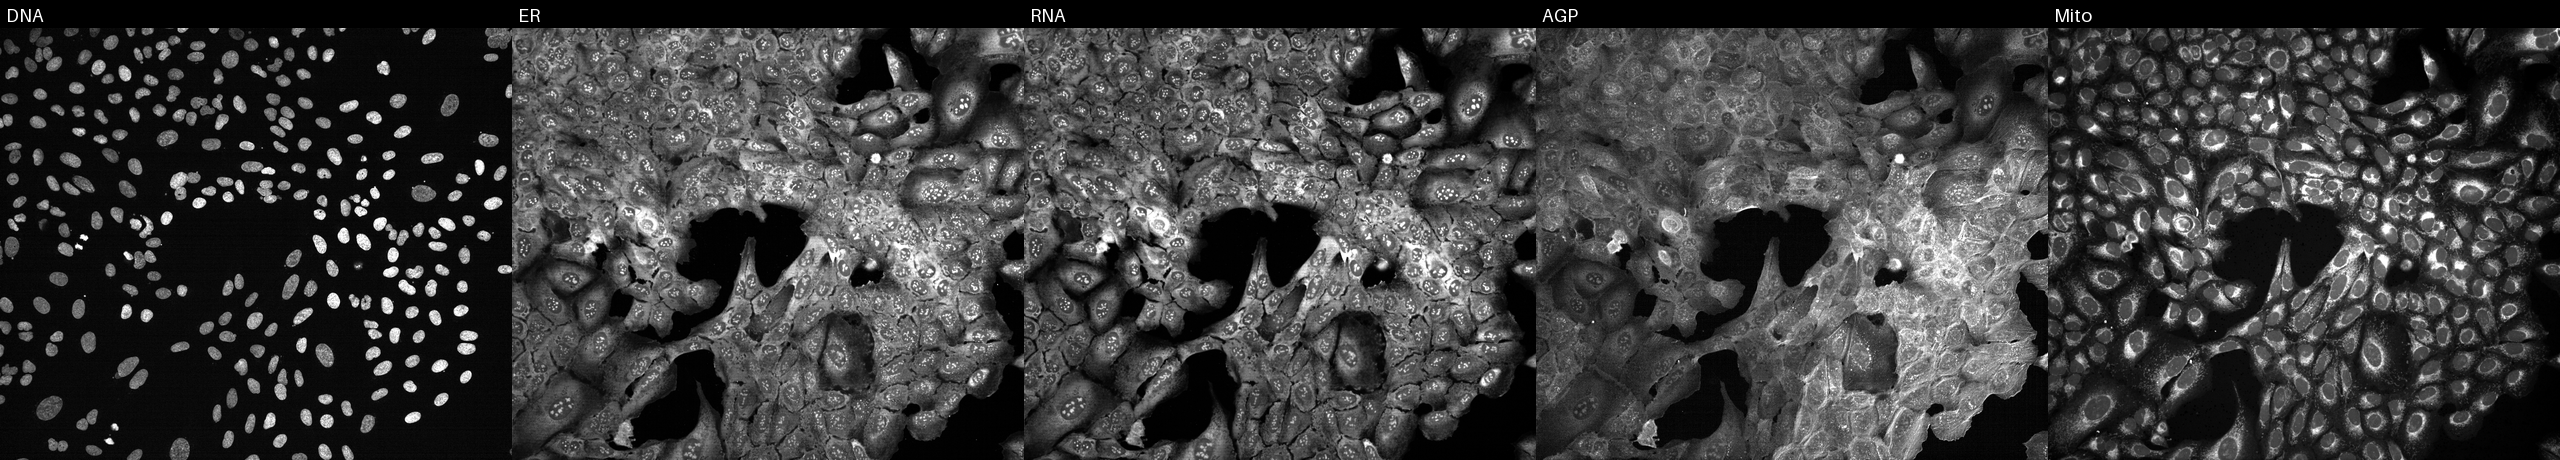
Five-channel Cell Painting image of U2OS cells with MRPL9 knocked out by CRISPR. Channels (left→right): Hoechst 33342, concanavalin A, SYTO 14, phalloidin and WGA, MitoTracker.